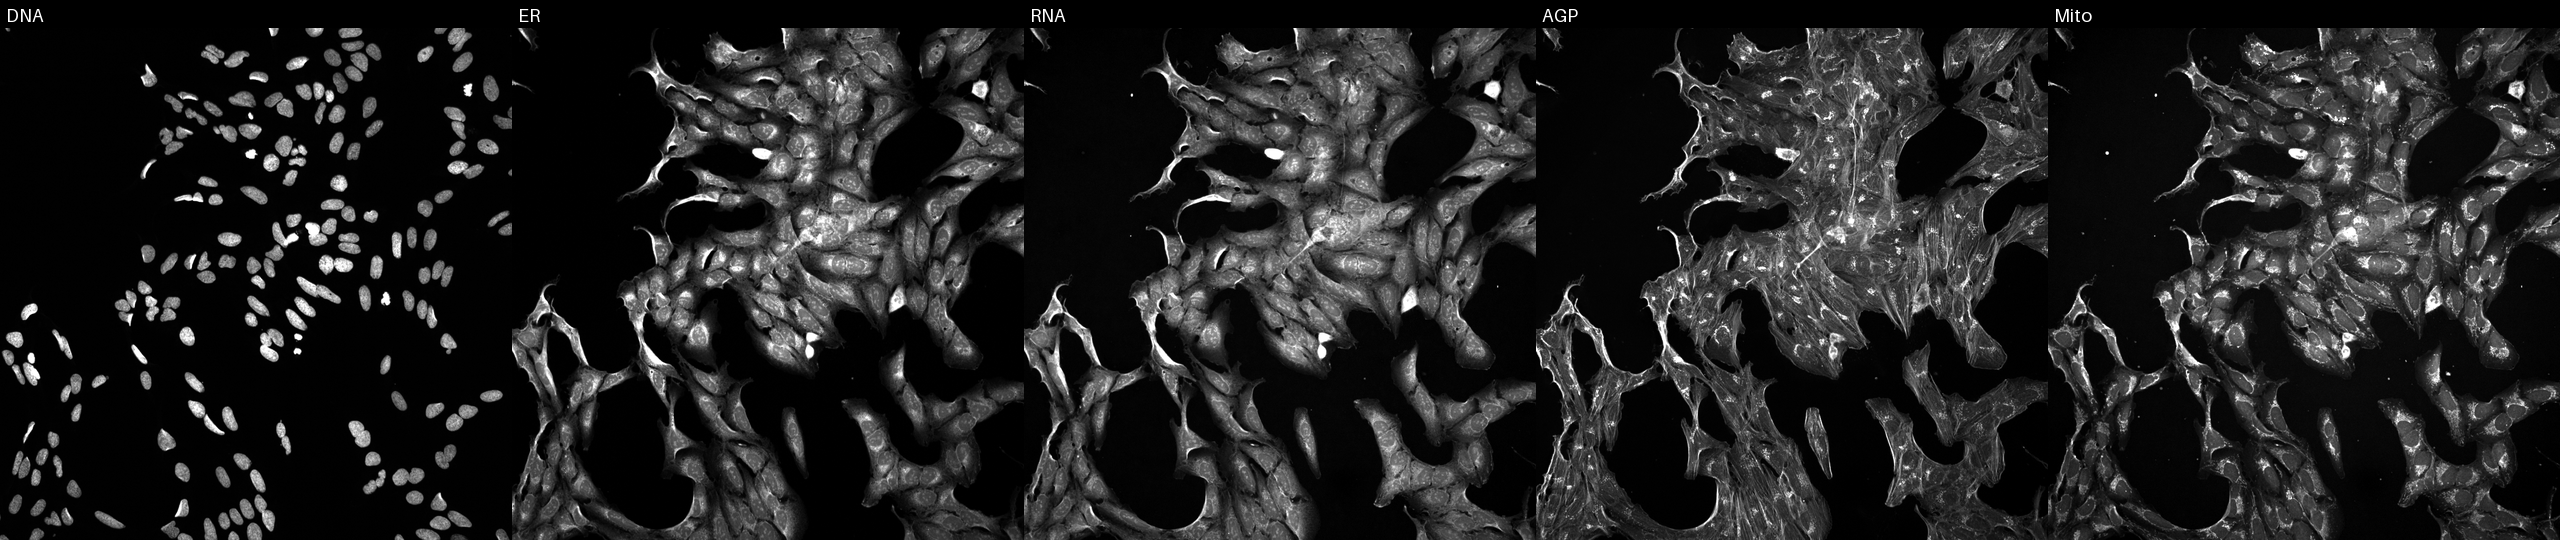
JUMP Cell Painting — TARGET2 plate. U2OS cells perturbed with a small-molecule compound (JUMP id JCP2022_010404). The five panels, left to right, show DNA (nuclei); ER (endoplasmic reticulum); RNA (nucleoli and cytoplasmic RNA); AGP (actin cytoskeleton, Golgi, and plasma membrane); Mito (mitochondria).